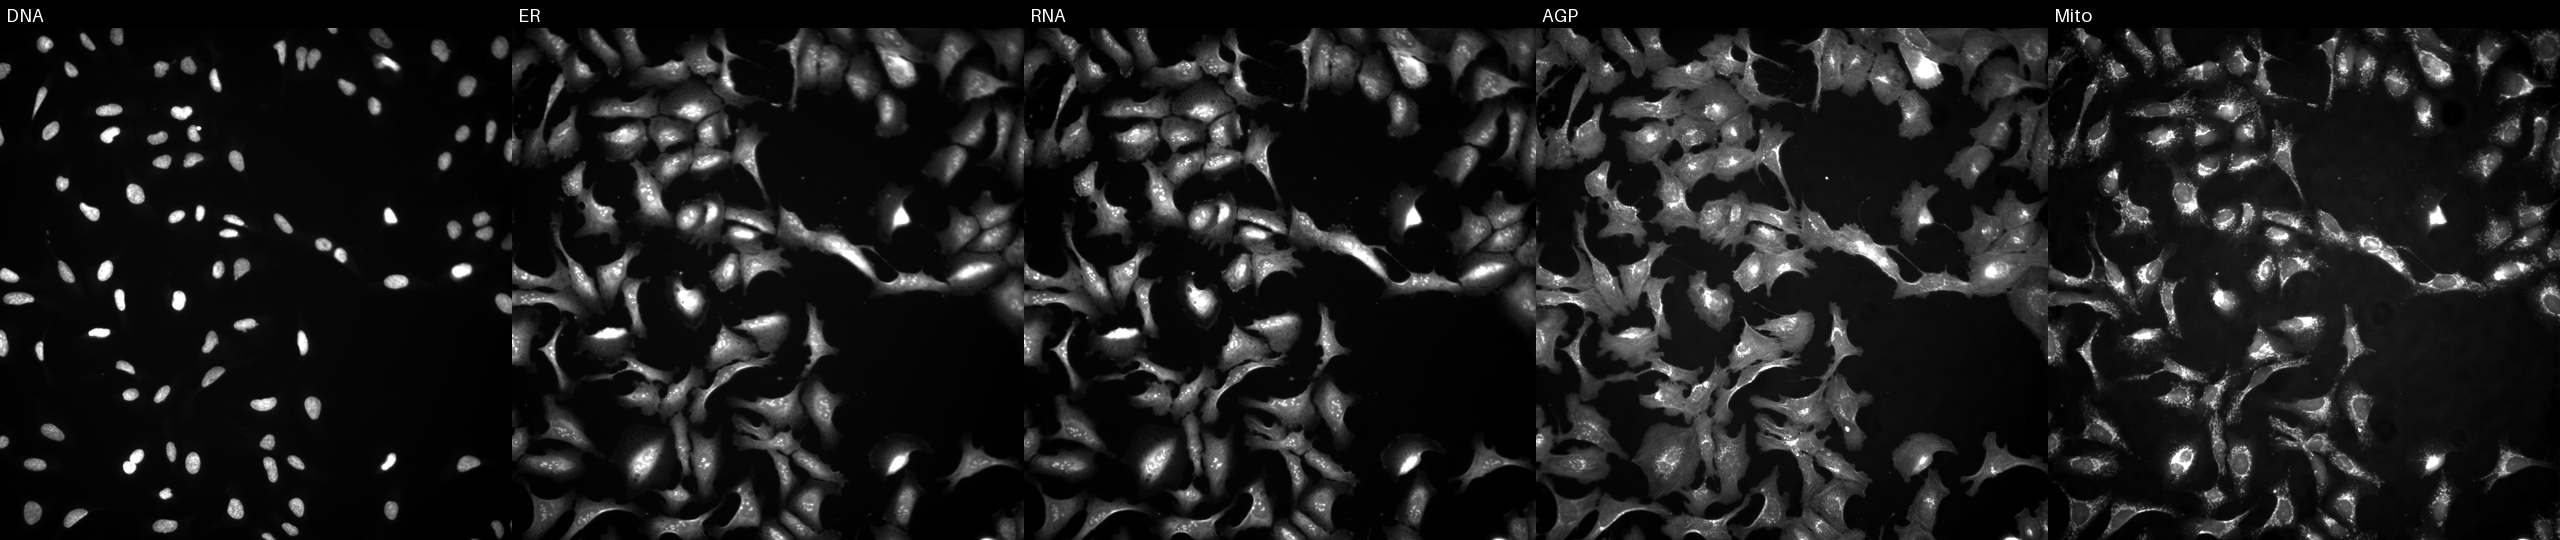
Panels show, left to right, Hoechst 33342, concanavalin A, SYTO 14, phalloidin and WGA, MitoTracker. U2OS osteosarcoma cells transduced with an ORF construct for ZNF582. Cell Painting assay, JUMP-CP dataset.